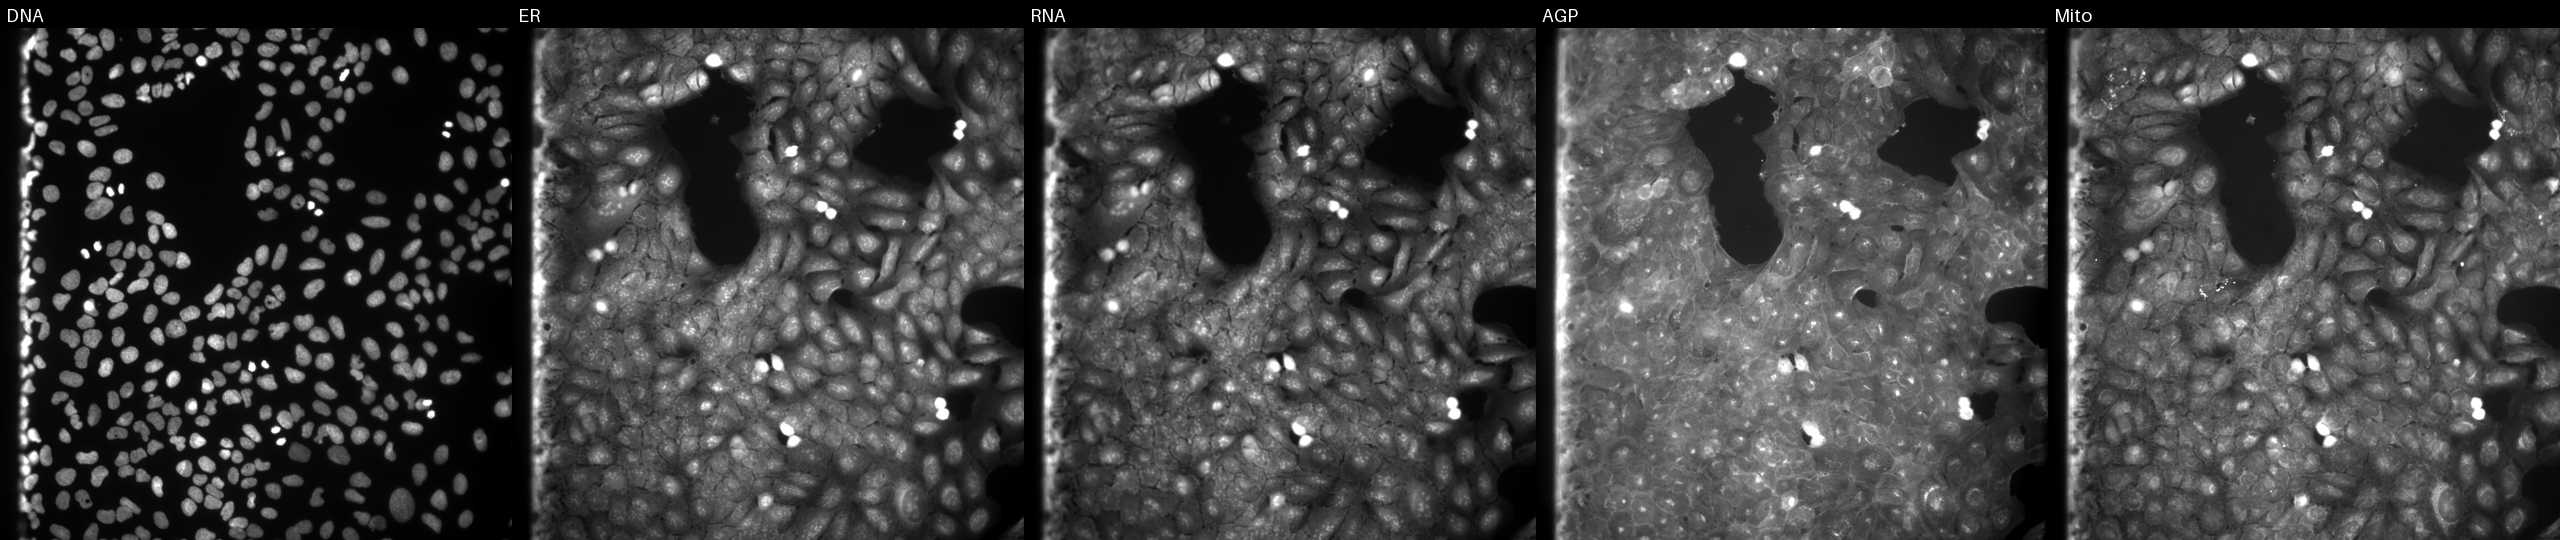
This image strip shows the five Cell Painting channels for a single field of U2OS cells perturbed with a small-molecule compound (InChIKey VAUWYBKCJGMCHA-UHFFFAOYSA-N) (JUMP id JCP2022_092755). From left to right: DNA (nuclei); ER (endoplasmic reticulum); RNA (nucleoli and cytoplasmic RNA); AGP (actin cytoskeleton, Golgi, and plasma membrane); Mito (mitochondria). Source 9, plate GR00003381, well G07.